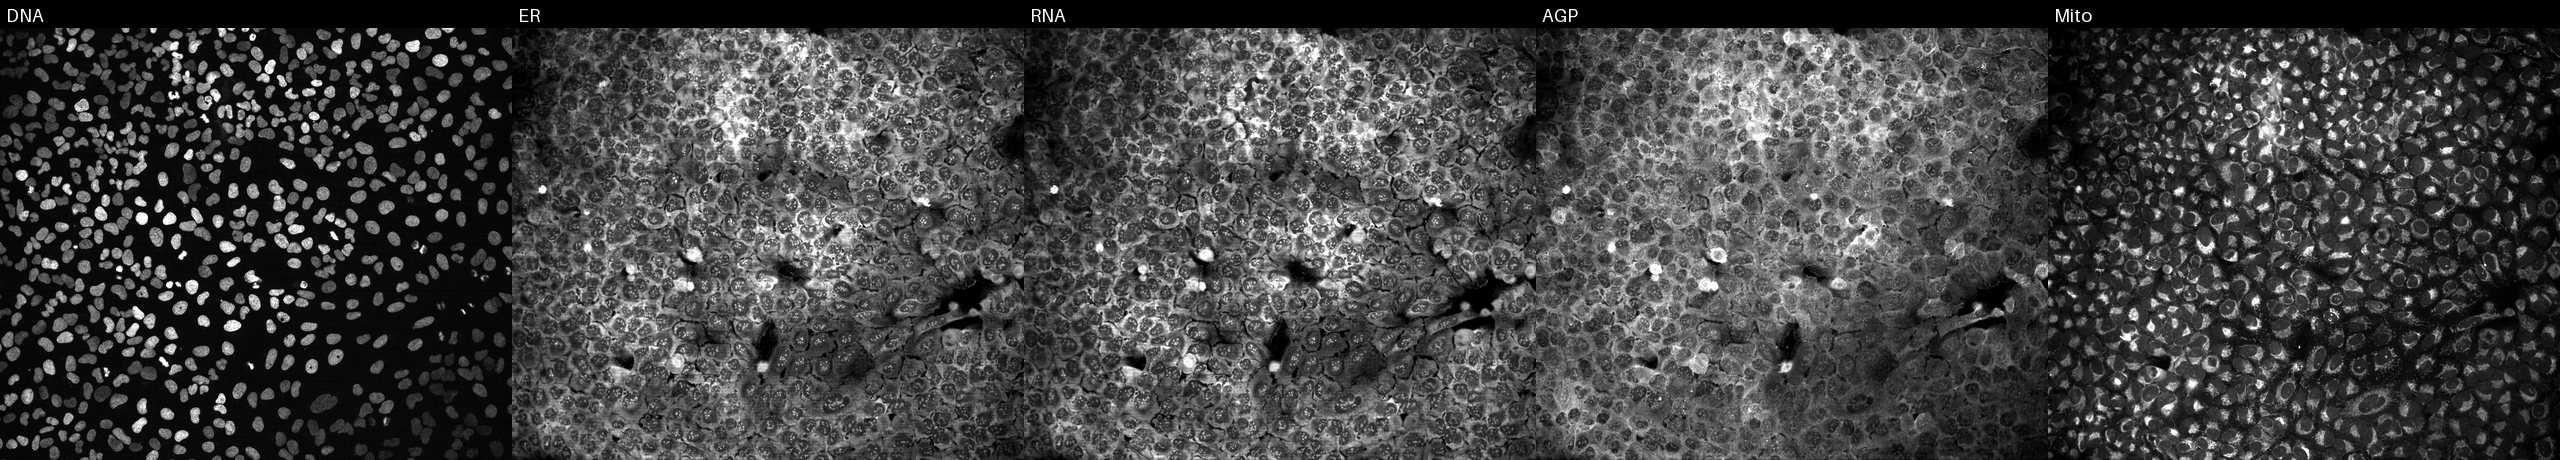
This image strip shows the five Cell Painting channels for a single field of U2OS cells following CRISPR knockout of RAB9A (JUMP id JCP2022_805789). Channels (left→right): Hoechst 33342, concanavalin A, SYTO 14, phalloidin and WGA, MitoTracker.